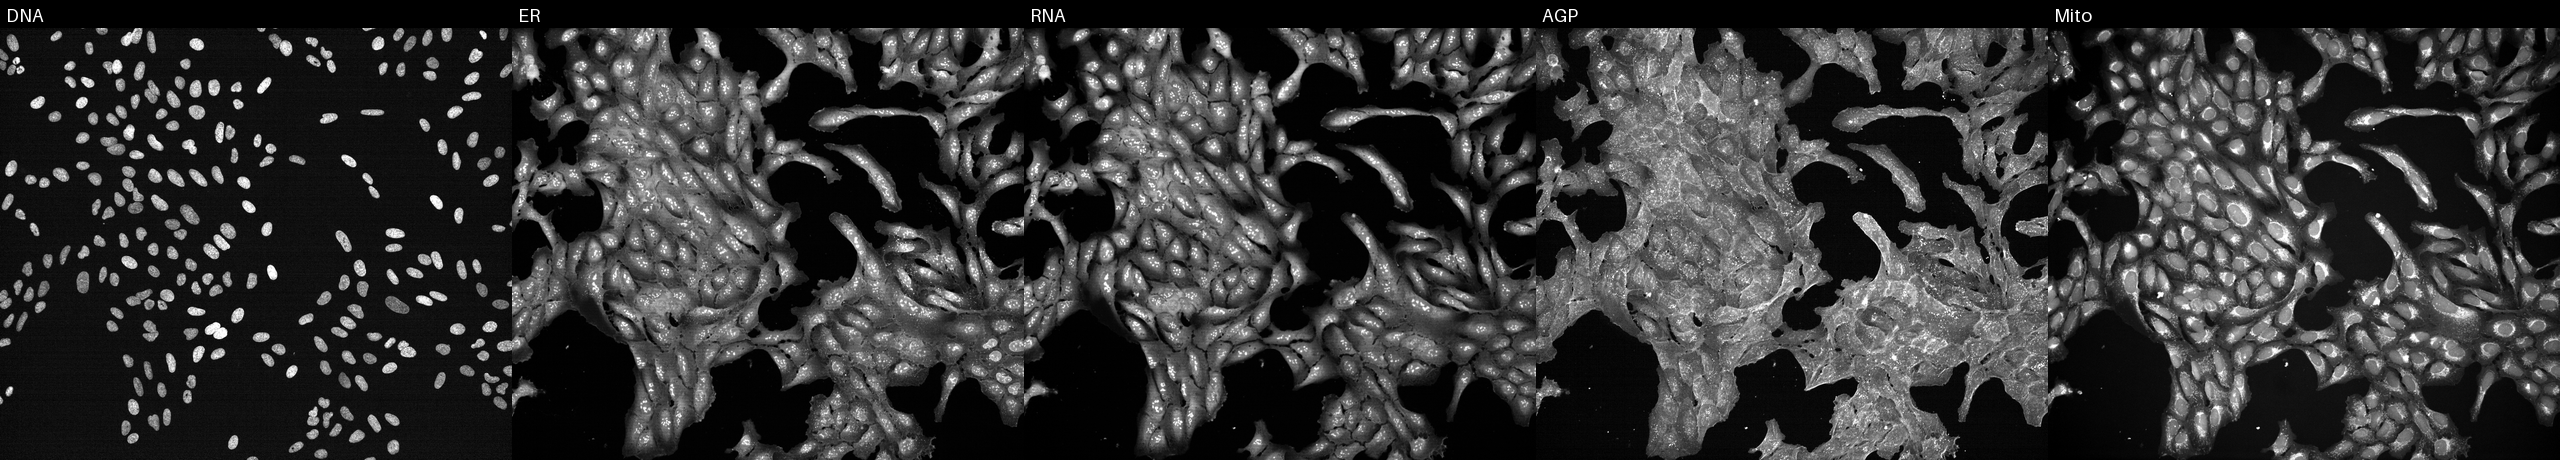
This image strip shows the five Cell Painting channels for a single field of U2OS cells exposed to a small-molecule compound (InChIKey WXXSNCNJFUAIDG-UHFFFAOYSA-N) [SMILES: COC(=O)N(C)c1c(N)[nH]c(-c2nn(Cc3ccccc3F)c3ncccc23)nc1=N] (JUMP id JCP2022_101929). Panels show, left to right, DNA (nuclei); ER (endoplasmic reticulum); RNA (nucleoli and cytoplasmic RNA); AGP (actin cytoskeleton, Golgi, and plasma membrane); Mito (mitochondria).